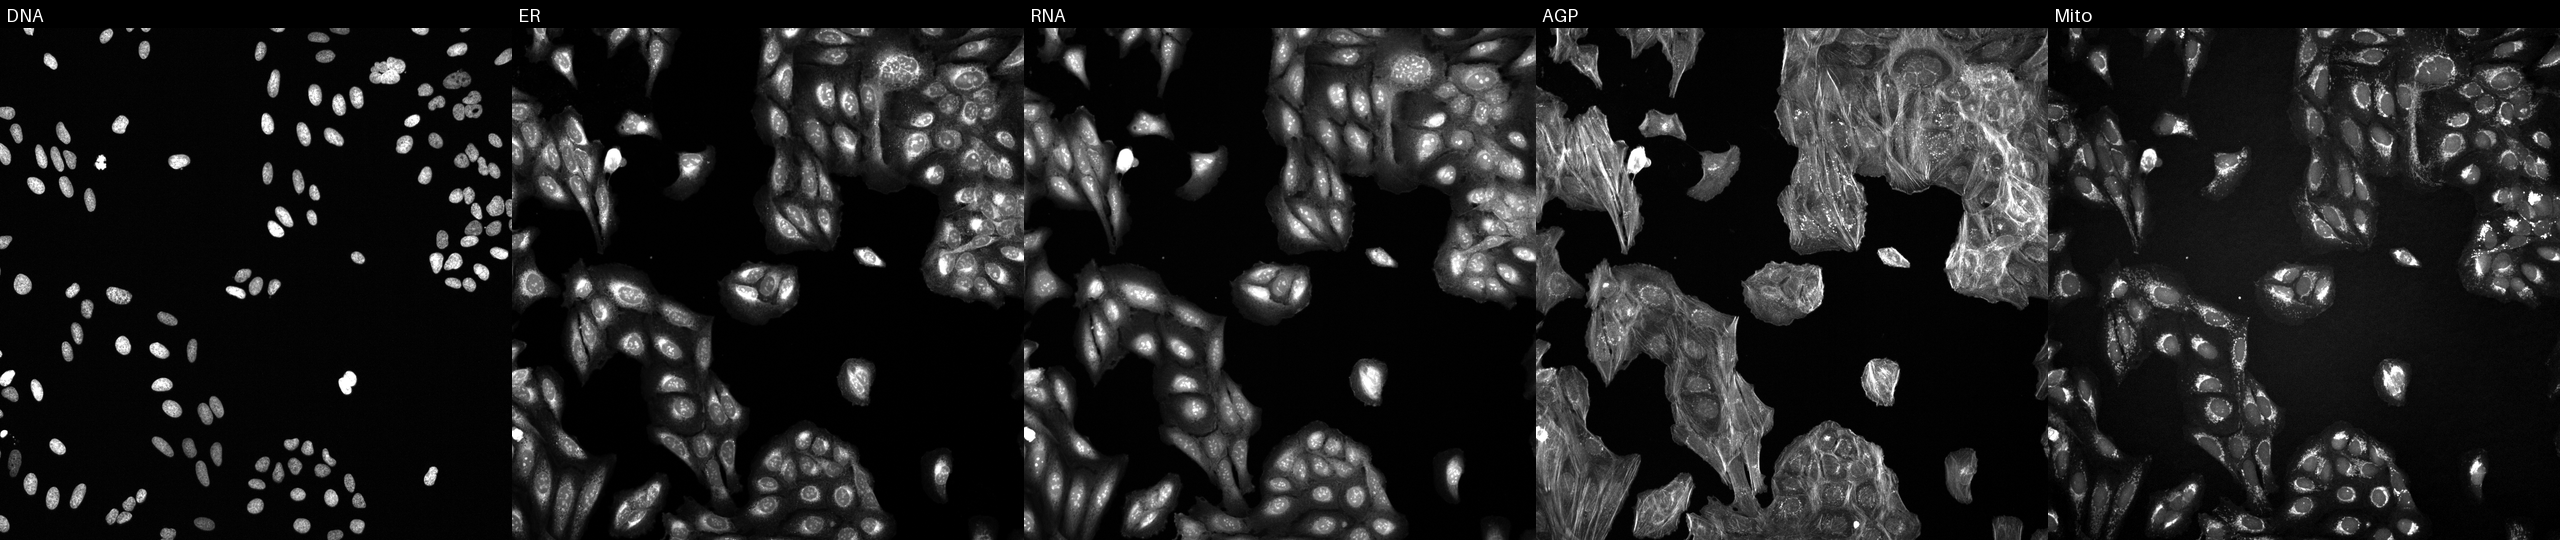
This image strip shows the five Cell Painting channels for a single field of U2OS cells treated with a small-molecule compound (InChIKey YZAJOROIRDMASR-UHFFFAOYSA-N). From left to right: DNA, ER, RNA, AGP, and Mito.